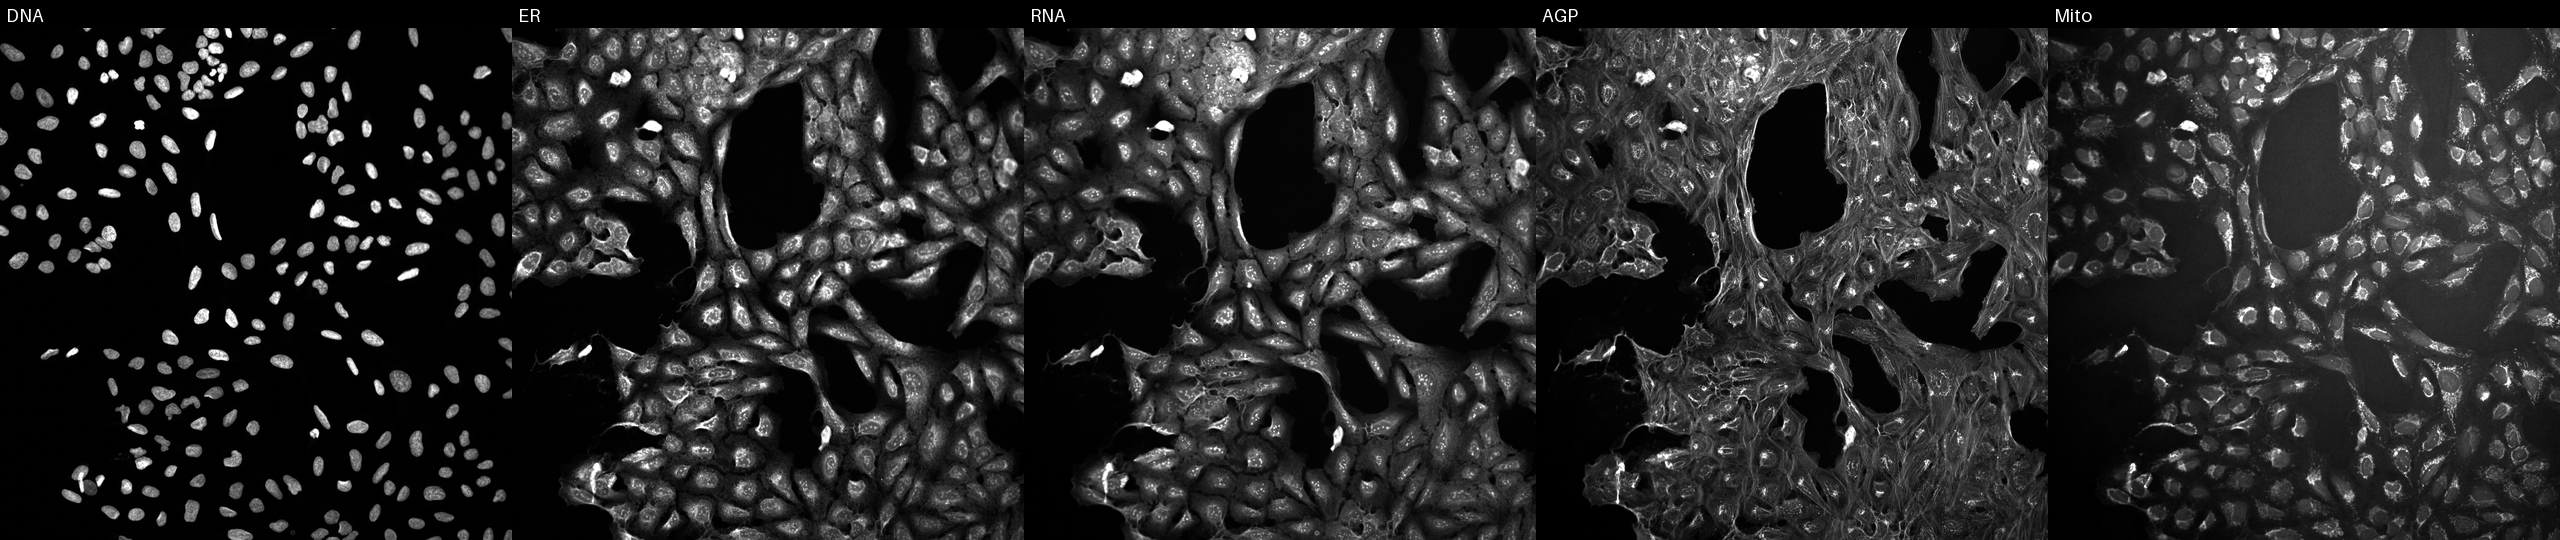
JUMP Cell Painting — COMPOUND plate. U2OS cells exposed to DMSO alone as a negative control. Channels (left→right): DNA (nuclei); ER (endoplasmic reticulum); RNA (nucleoli and cytoplasmic RNA); AGP (actin cytoskeleton, Golgi, and plasma membrane); Mito (mitochondria).